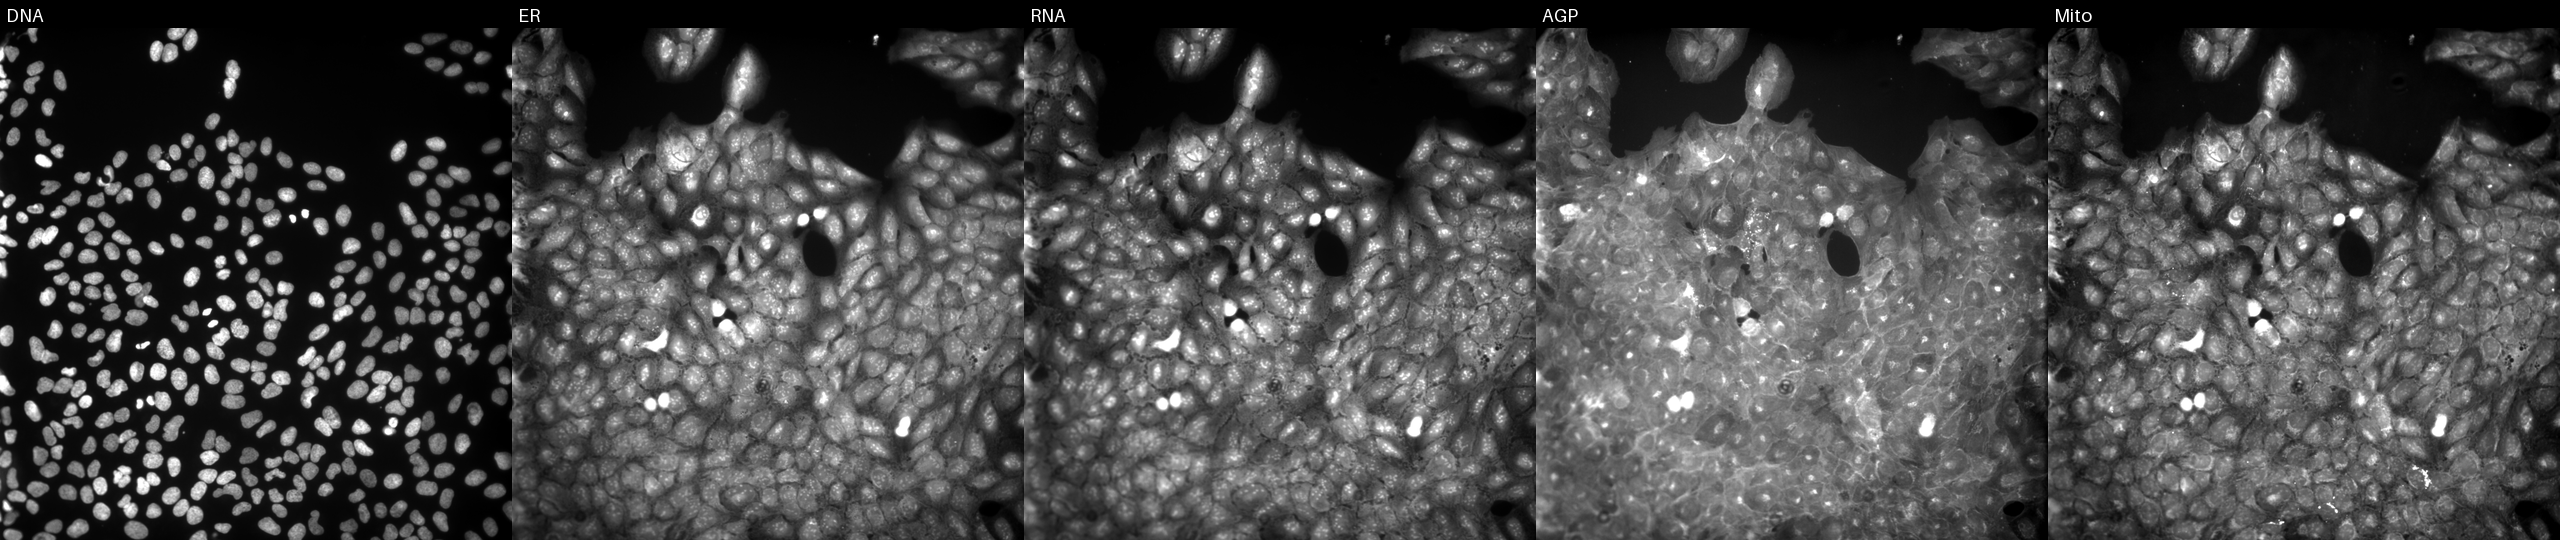
JUMP Cell Painting — COMPOUND plate. U2OS cells treated with a small-molecule compound (InChIKey AGJNEPGMFRNYFO-UHFFFAOYSA-N). Channels (left→right): DNA, ER, RNA, AGP, and Mito.